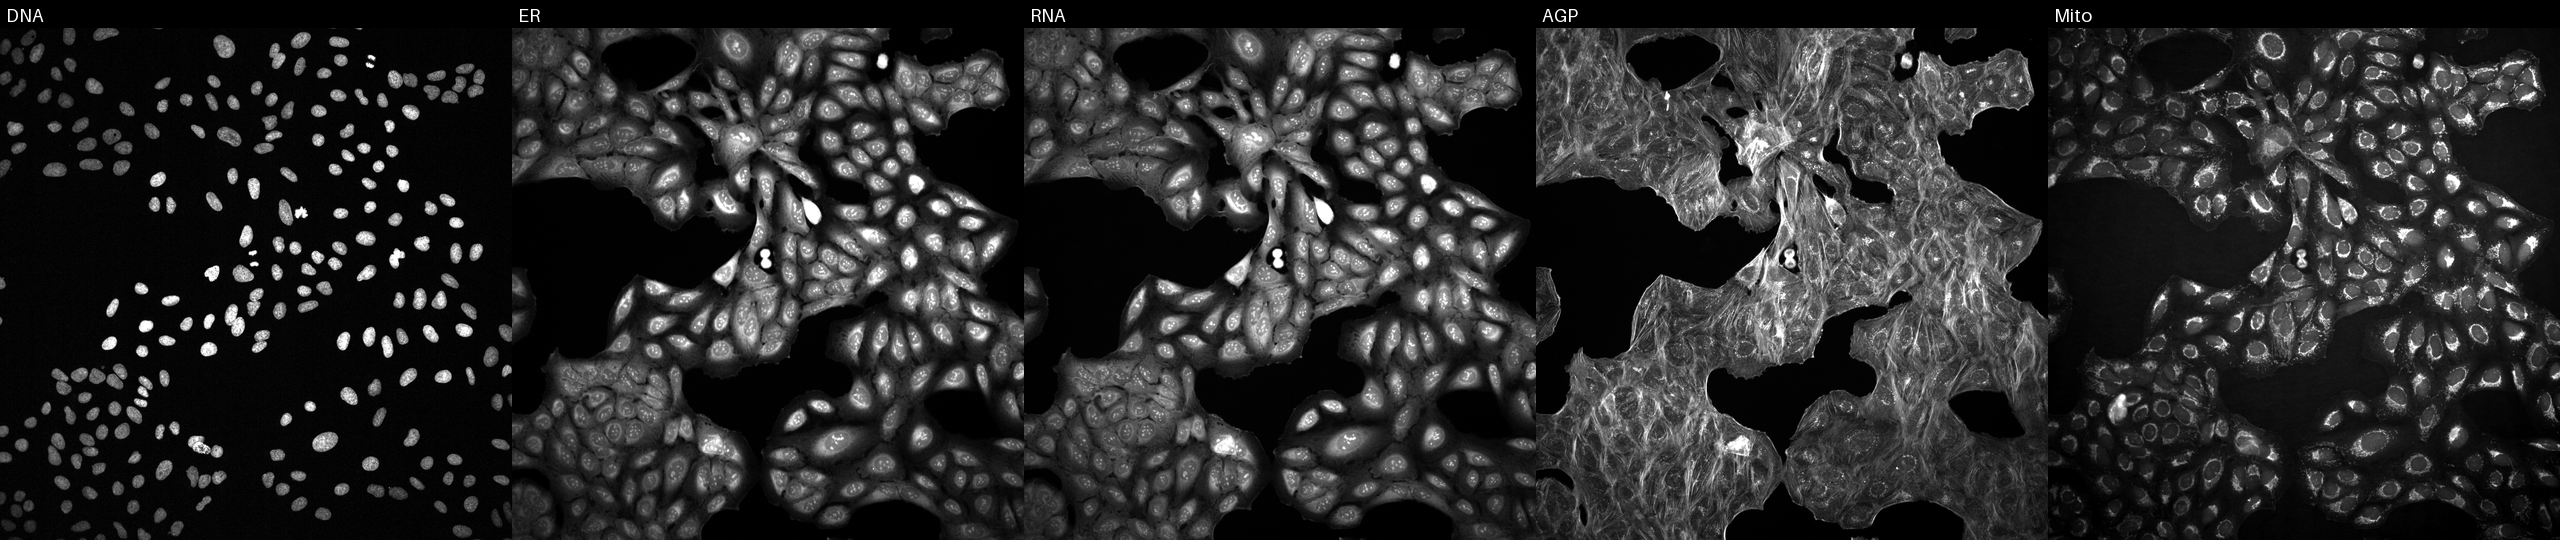
Five-channel Cell Painting image of U2OS cells with an unidentified perturbation (not annotated in JUMP metadata). Channels (left→right): Hoechst 33342, concanavalin A, SYTO 14, phalloidin and WGA, MitoTracker.